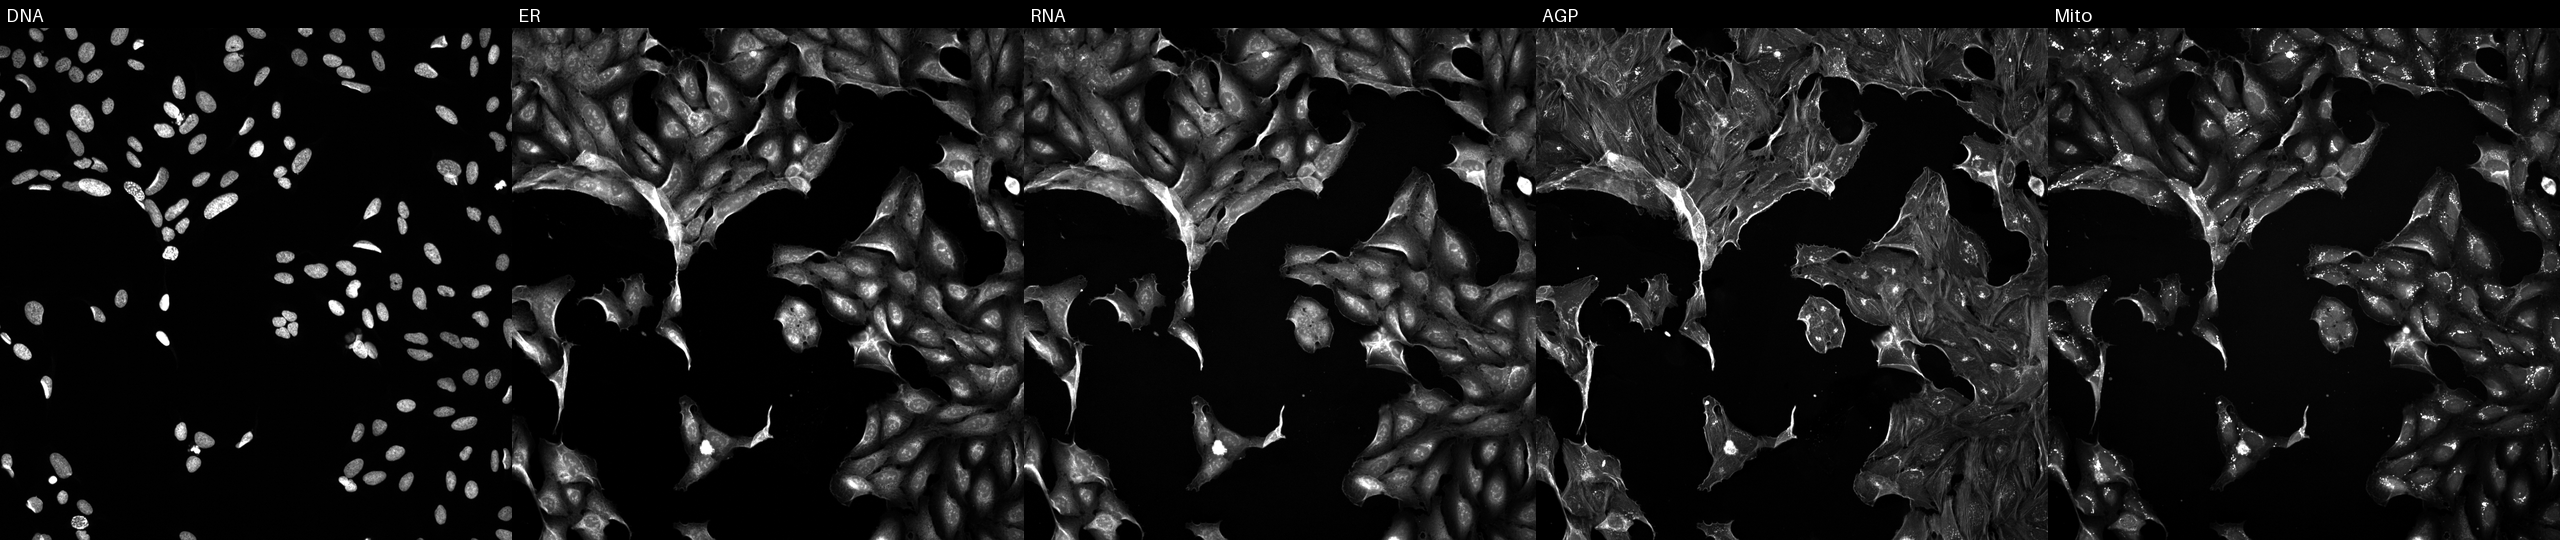
This image strip shows the five Cell Painting channels for a single field of U2OS cells perturbed with a small-molecule compound (InChIKey VSWDORGPIHIGNW-UHFFFAOYSA-N). The five panels, left to right, show DNA, ER, RNA, AGP, and Mito. Source 5, plate ACPJUM032, well P19.